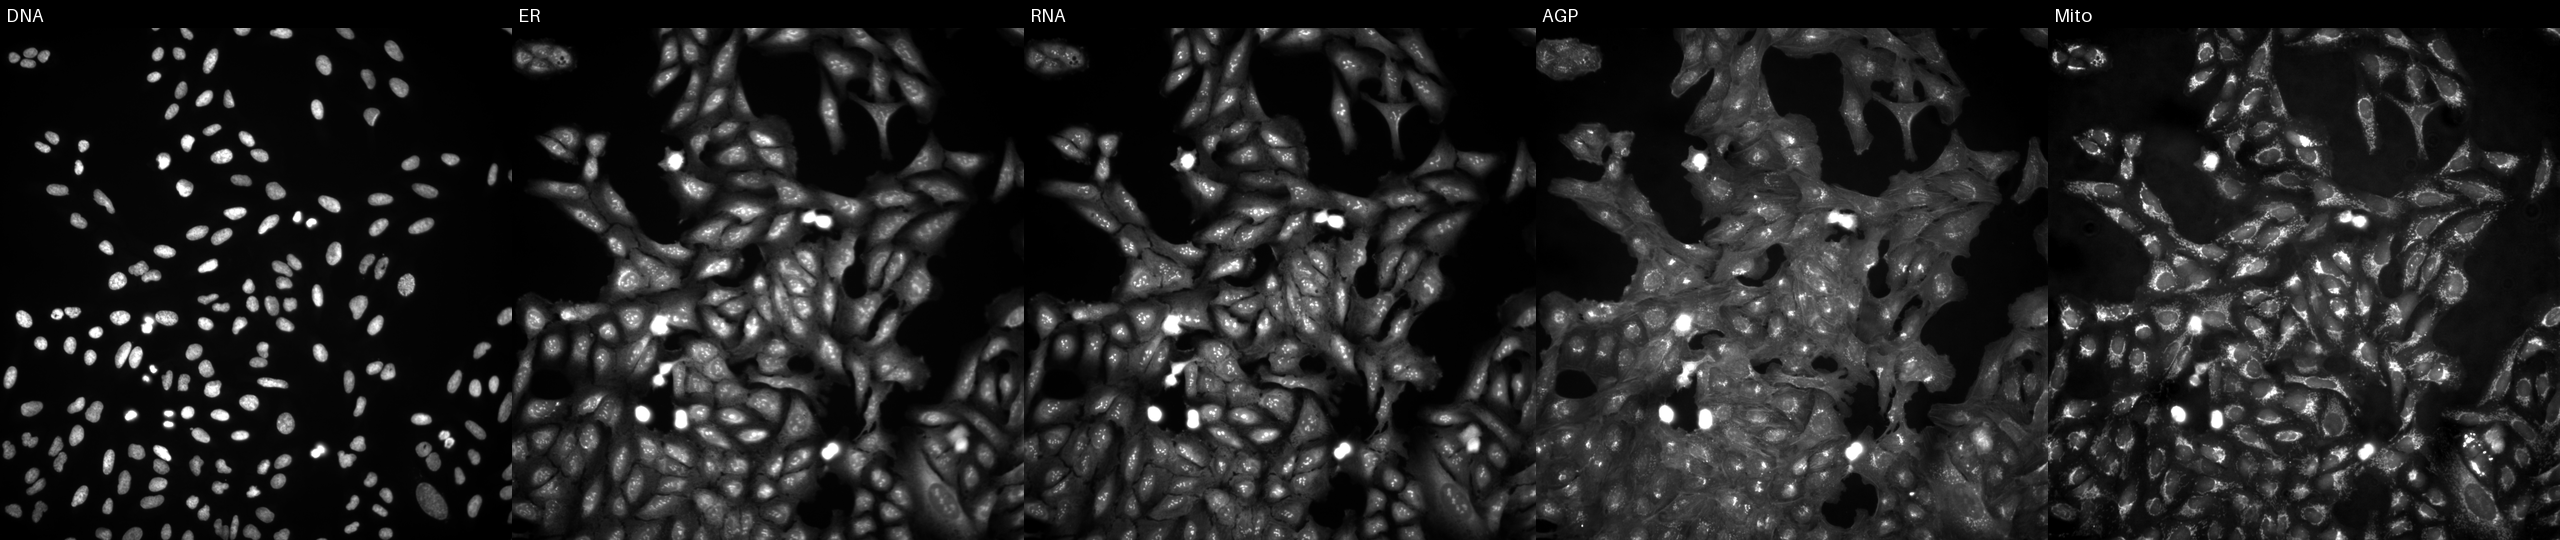
Panels show, left to right, Hoechst 33342, concanavalin A, SYTO 14, phalloidin and WGA, MitoTracker. U2OS osteosarcoma cells in an empty control well (no perturbation) (JUMP id JCP2022_999999). Cell Painting assay, JUMP-CP dataset.